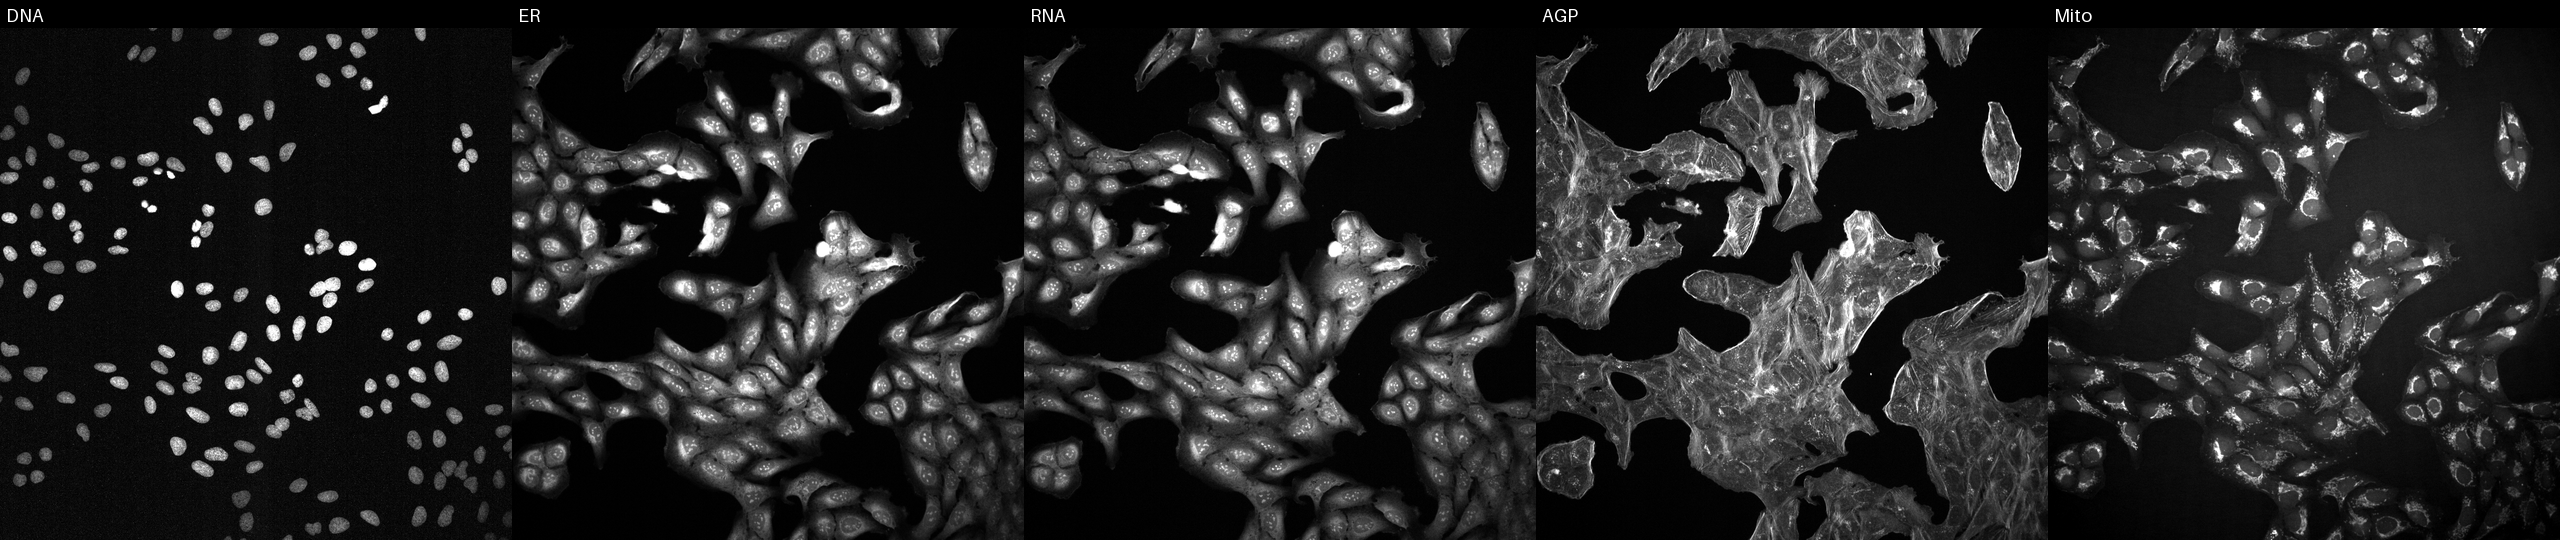
Five-channel Cell Painting image of U2OS cells perturbed with a small-molecule compound (JUMP id JCP2022_060040). Panels show, left to right, DNA (nuclei); ER (endoplasmic reticulum); RNA (nucleoli and cytoplasmic RNA); AGP (actin cytoskeleton, Golgi, and plasma membrane); Mito (mitochondria).